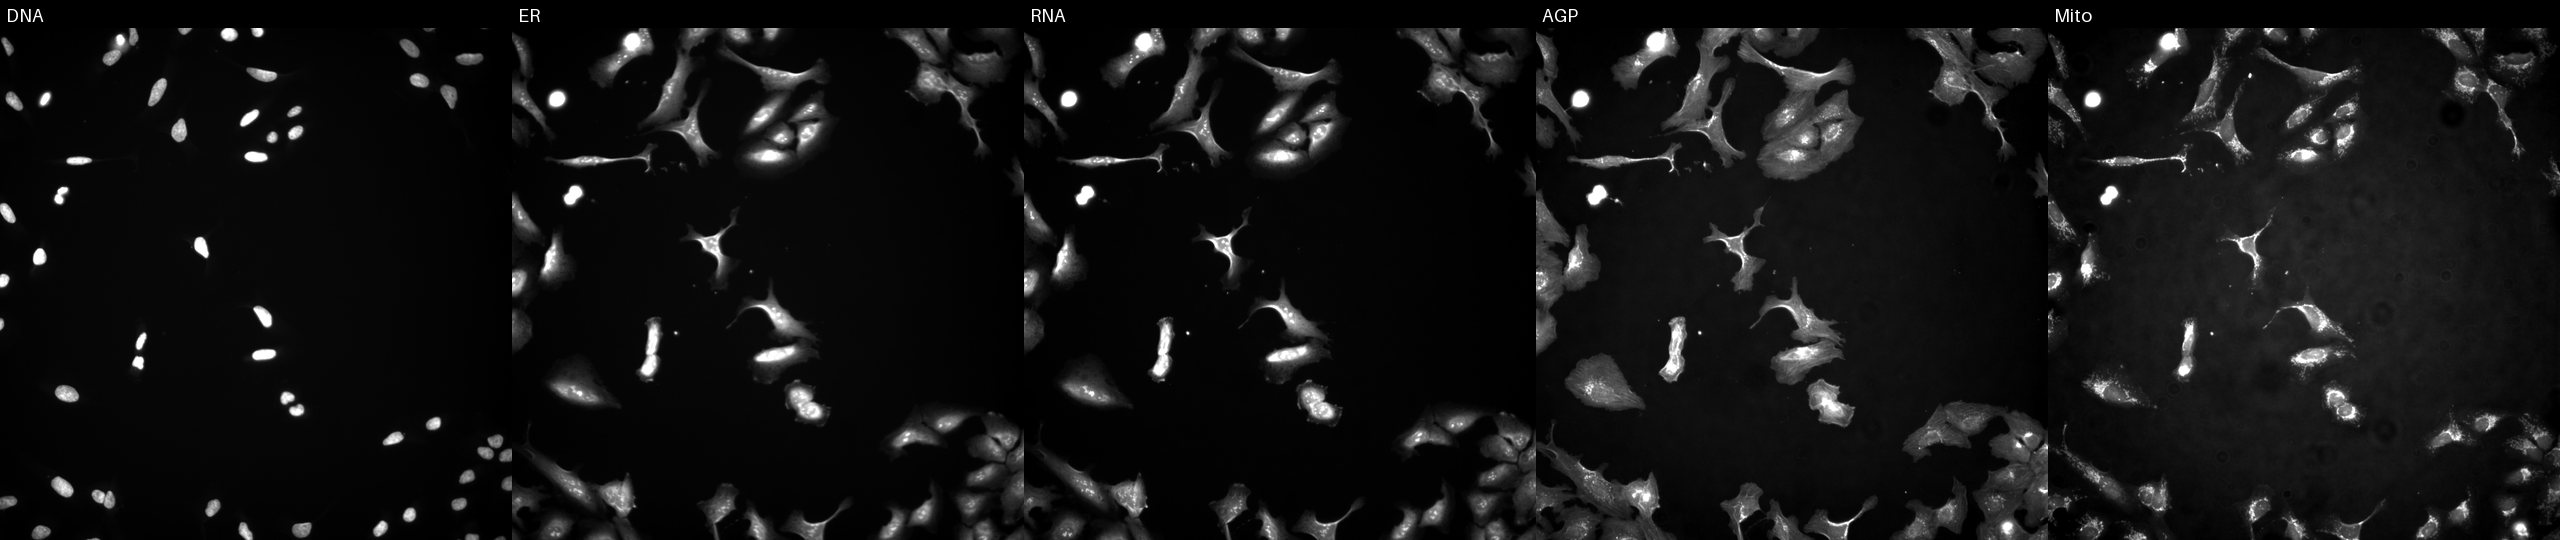
High-content fluorescence microscopy (Cell Painting). Cell line: U2OS. Perturbation: overexpressing ESR2 via ORF transduction. The five panels, left to right, show DNA (nuclei); ER (endoplasmic reticulum); RNA (nucleoli and cytoplasmic RNA); AGP (actin cytoskeleton, Golgi, and plasma membrane); Mito (mitochondria).